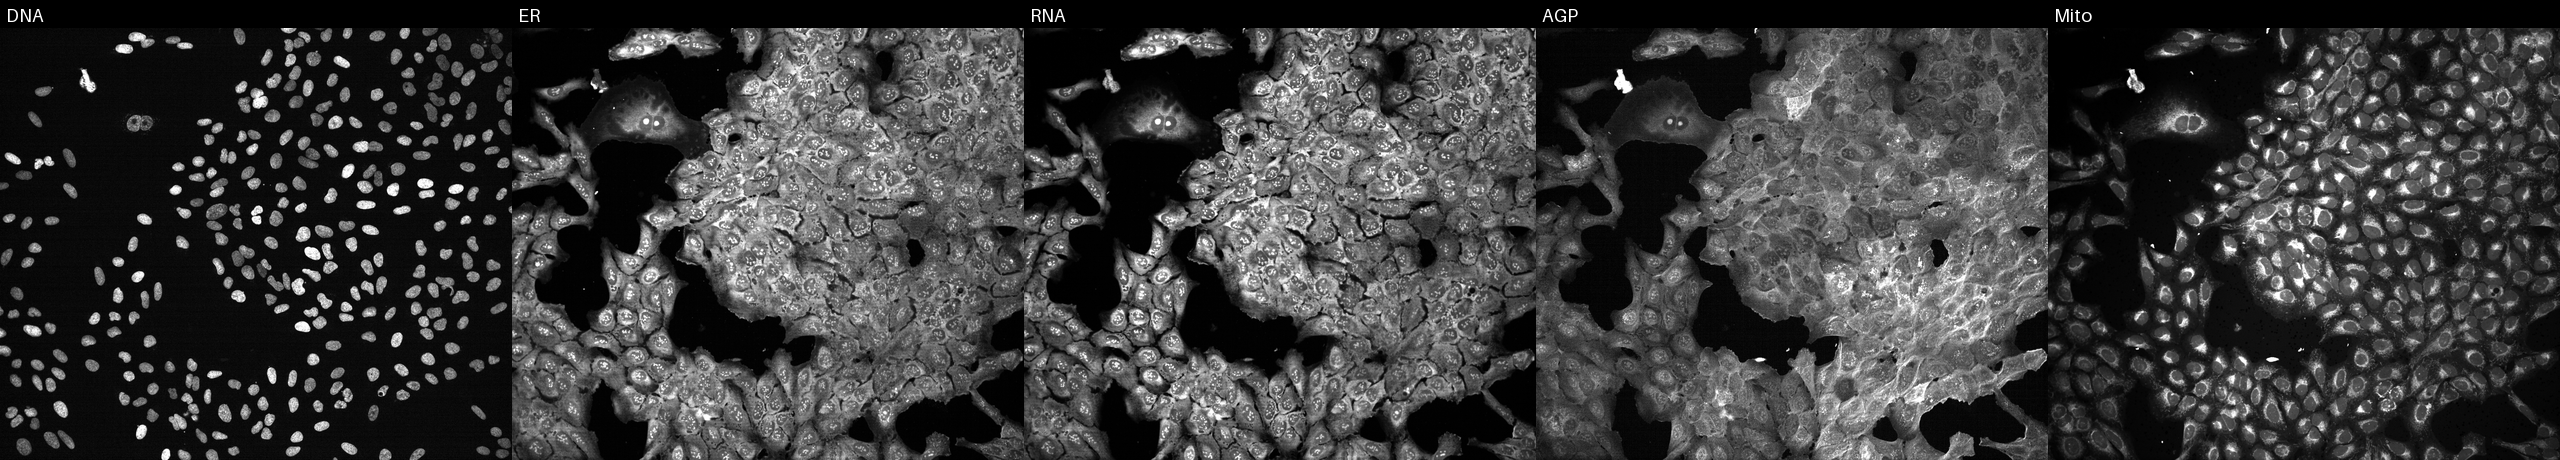
High-content fluorescence microscopy (Cell Painting). Cell line: U2OS. Perturbation: with RASAL1 knocked out by CRISPR (JUMP id JCP2022_805847). Panels show, left to right, DNA, ER, RNA, AGP, and Mito.